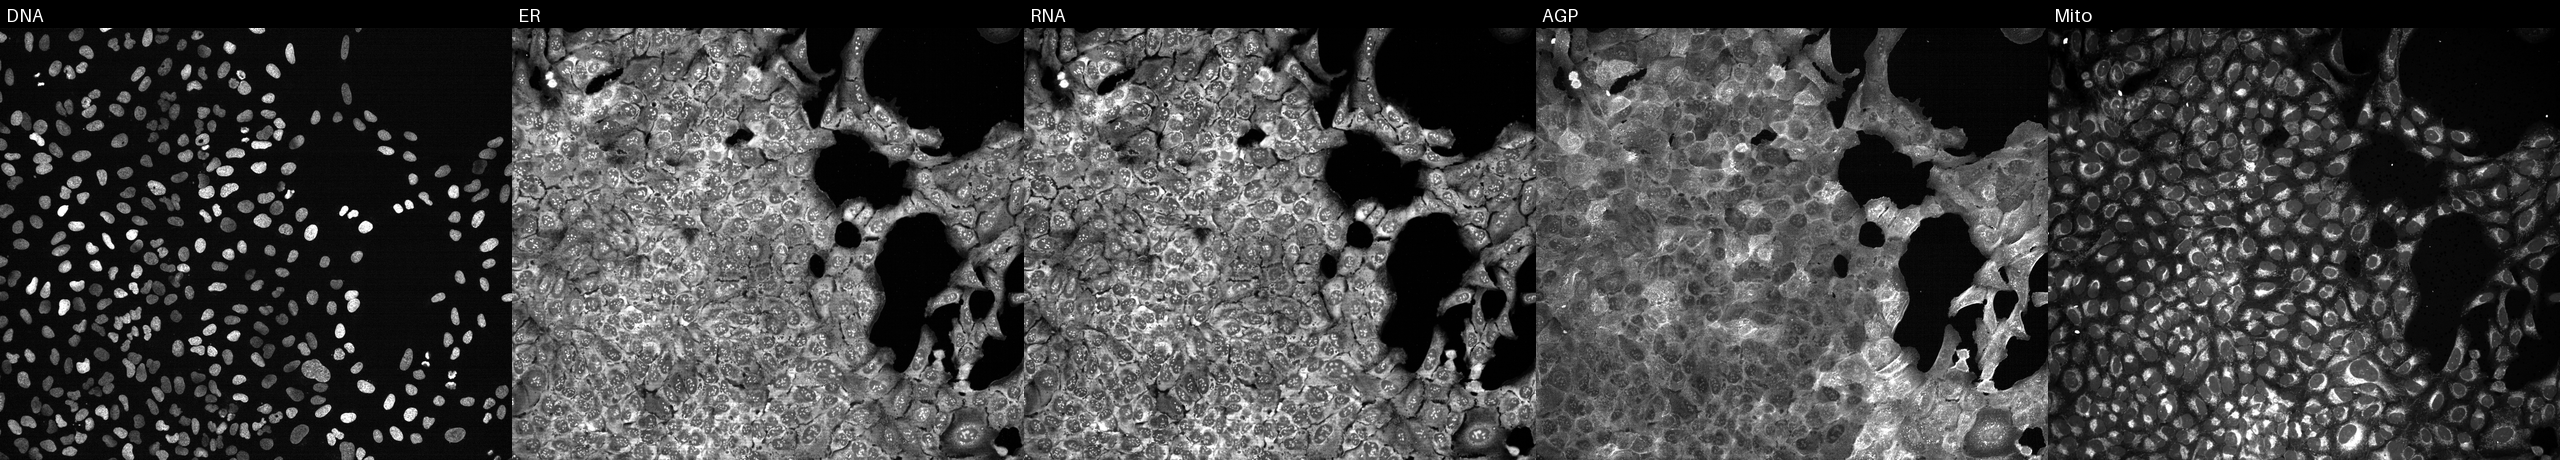
High-content fluorescence microscopy (Cell Painting). Cell line: U2OS. Perturbation: following CRISPR knockout of B3GNT9 (JUMP id JCP2022_800787). The five panels, left to right, show DNA (nuclei); ER (endoplasmic reticulum); RNA (nucleoli and cytoplasmic RNA); AGP (actin cytoskeleton, Golgi, and plasma membrane); Mito (mitochondria).